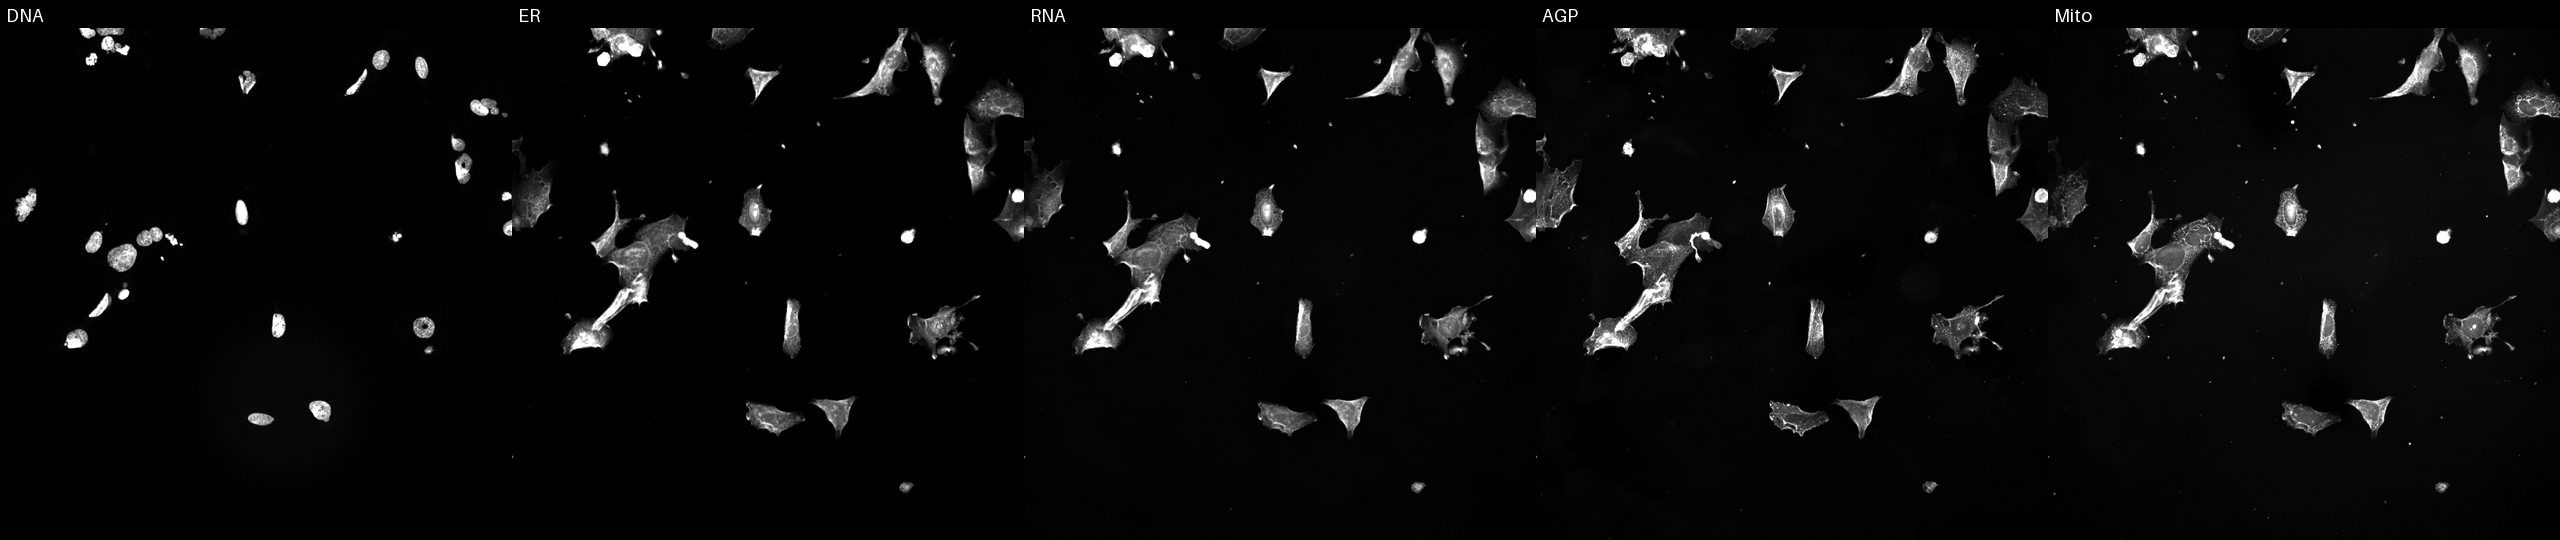
Five-channel Cell Painting image of U2OS cells exposed to a small-molecule compound (InChIKey MTJHLONVHHPNSI-UHFFFAOYSA-N). The five panels, left to right, show Hoechst 33342, concanavalin A, SYTO 14, phalloidin and WGA, MitoTracker.